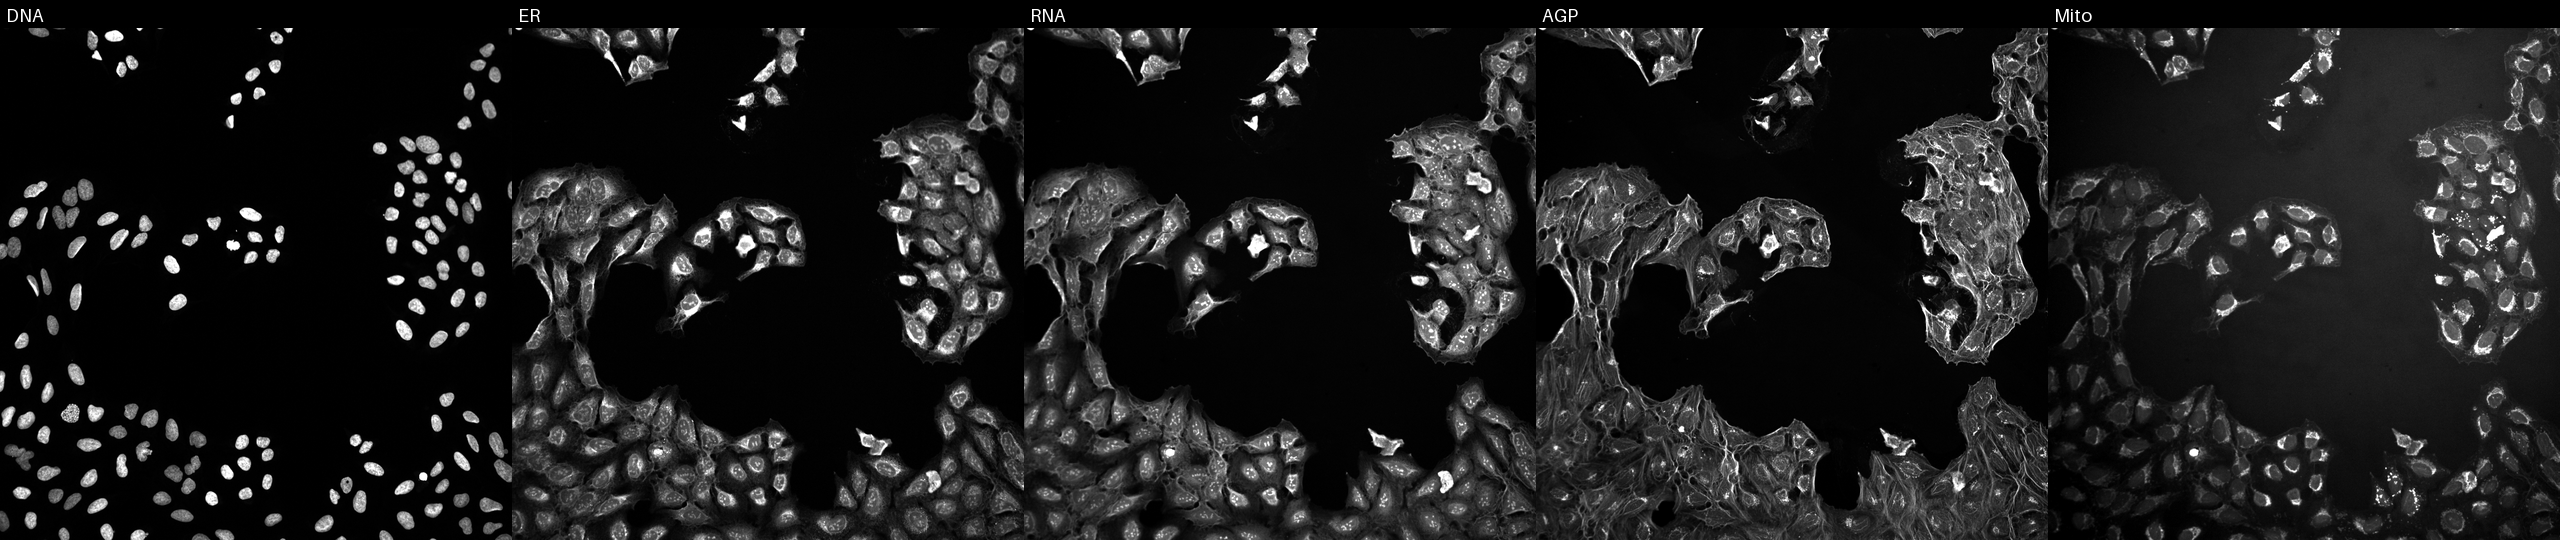
Channels (left→right): Hoechst 33342, concanavalin A, SYTO 14, phalloidin and WGA, MitoTracker. U2OS osteosarcoma cells untreated (empty-well control) (JUMP id JCP2022_999999). Cell Painting assay, JUMP-CP dataset.